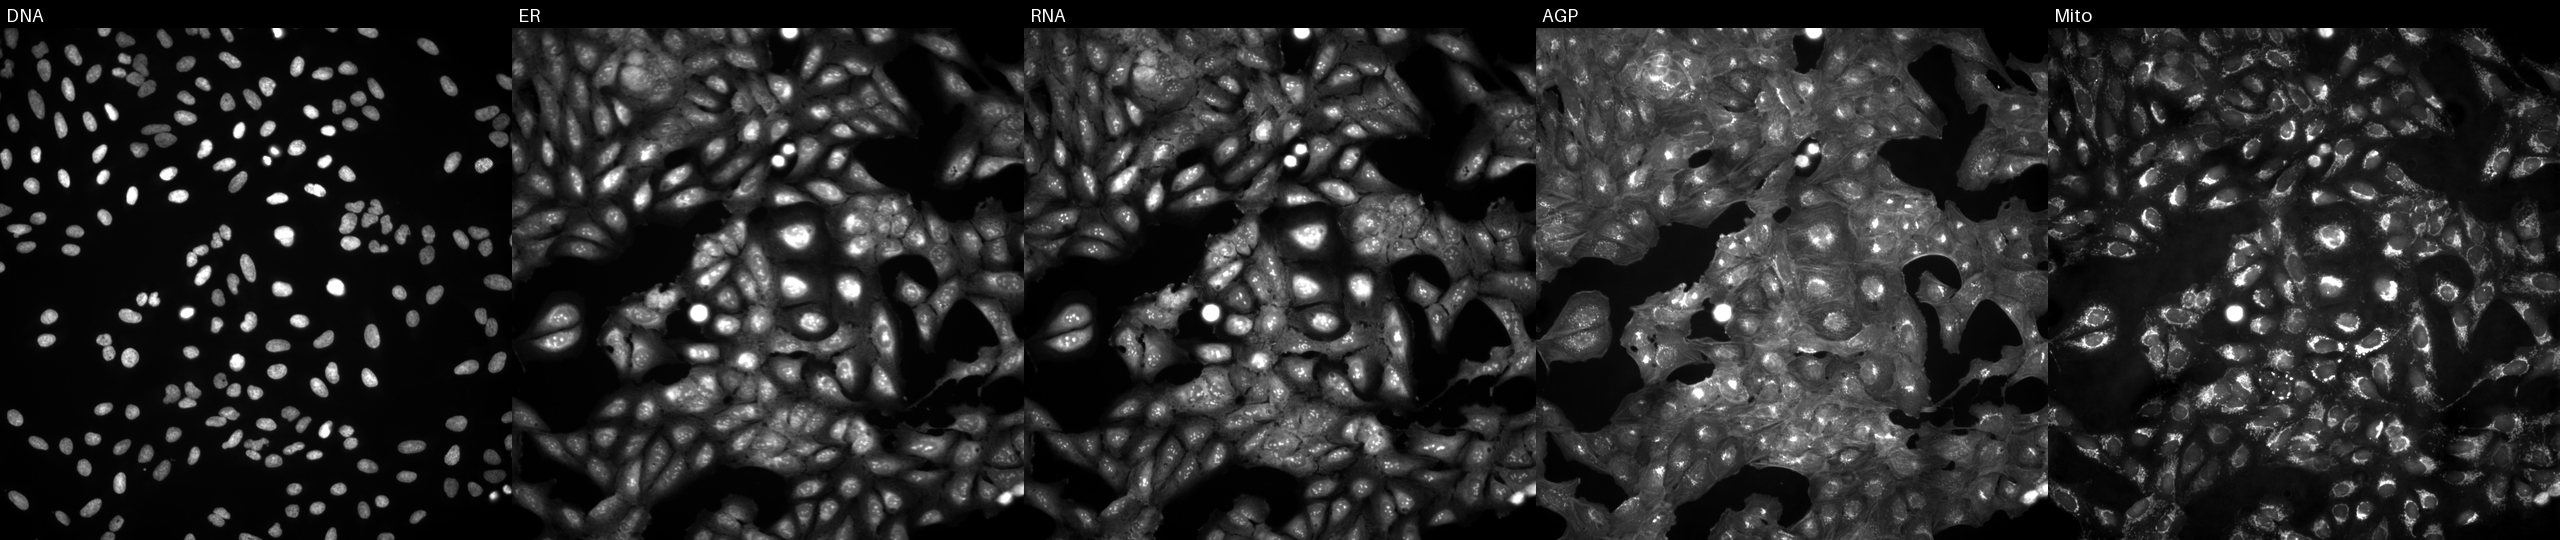
U2OS cells, Cell Painting assay, untreated (empty-well control). Panels show, left to right, DNA (nuclei); ER (endoplasmic reticulum); RNA (nucleoli and cytoplasmic RNA); AGP (actin cytoskeleton, Golgi, and plasma membrane); Mito (mitochondria). Each panel is percentile-stretched 16-bit fluorescence. Source 4, plate BR00123946, well C07.